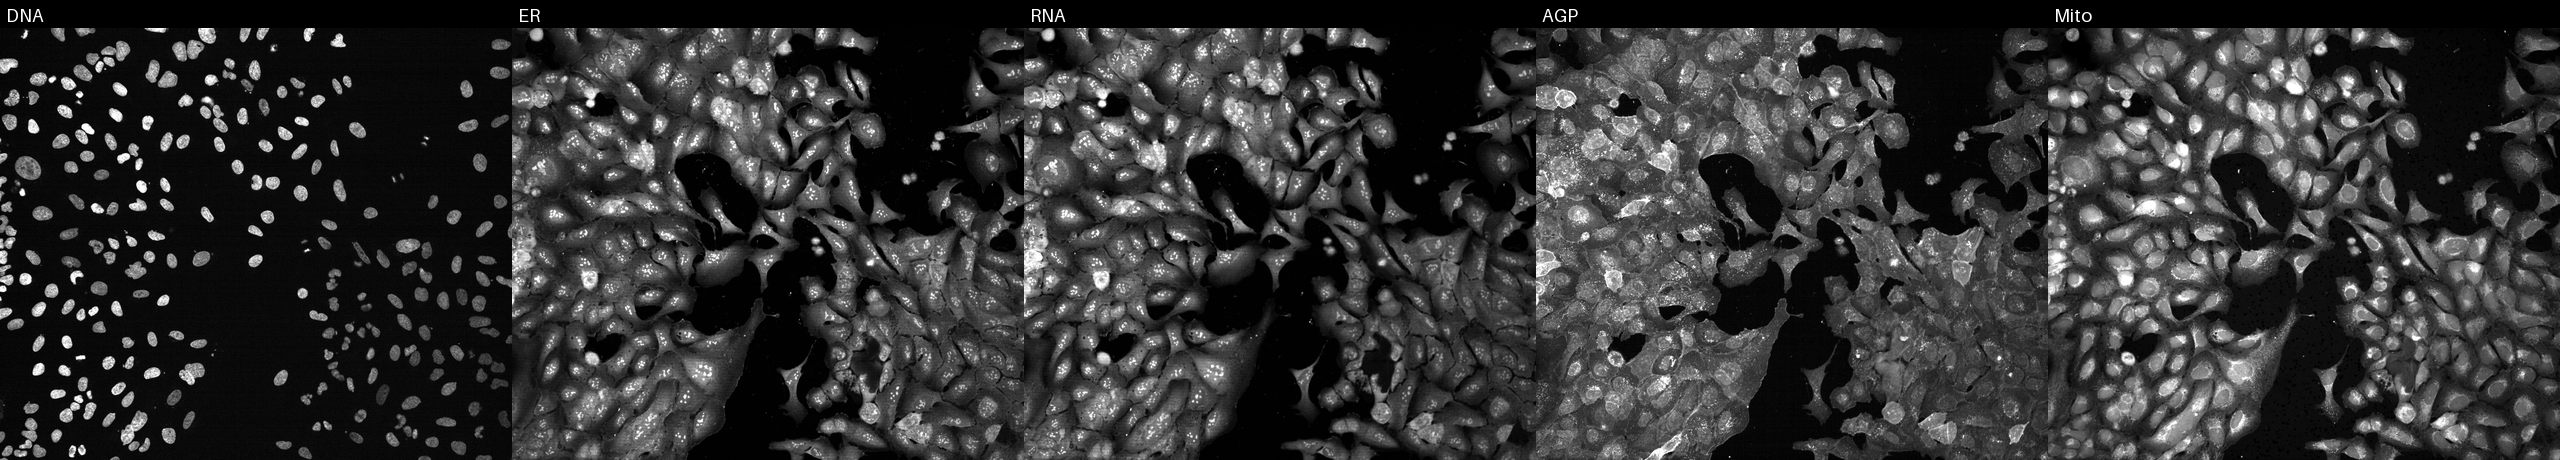
Five-channel Cell Painting image of U2OS cells with UQCRFS1 knocked out by CRISPR (JUMP id JCP2022_807558). From left to right: DNA, ER, RNA, AGP, and Mito. Source 13, plate CP-CC9-R1-02, well E19.